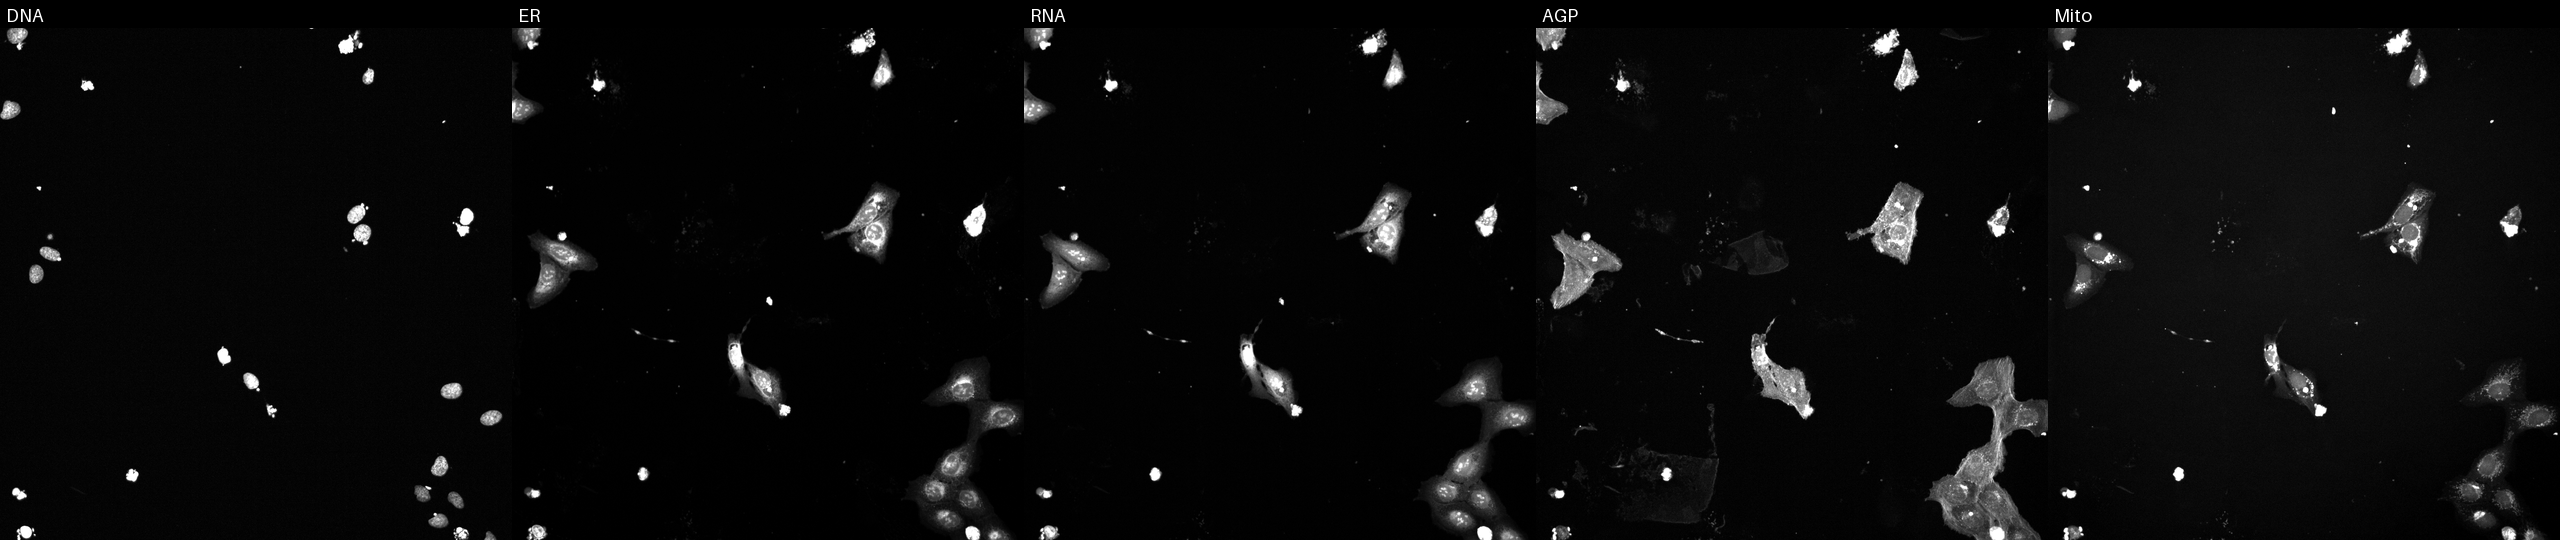
The five panels, left to right, show Hoechst 33342, concanavalin A, SYTO 14, phalloidin and WGA, MitoTracker. U2OS osteosarcoma cells perturbed with a small-molecule compound. Cell Painting assay, JUMP-CP dataset.